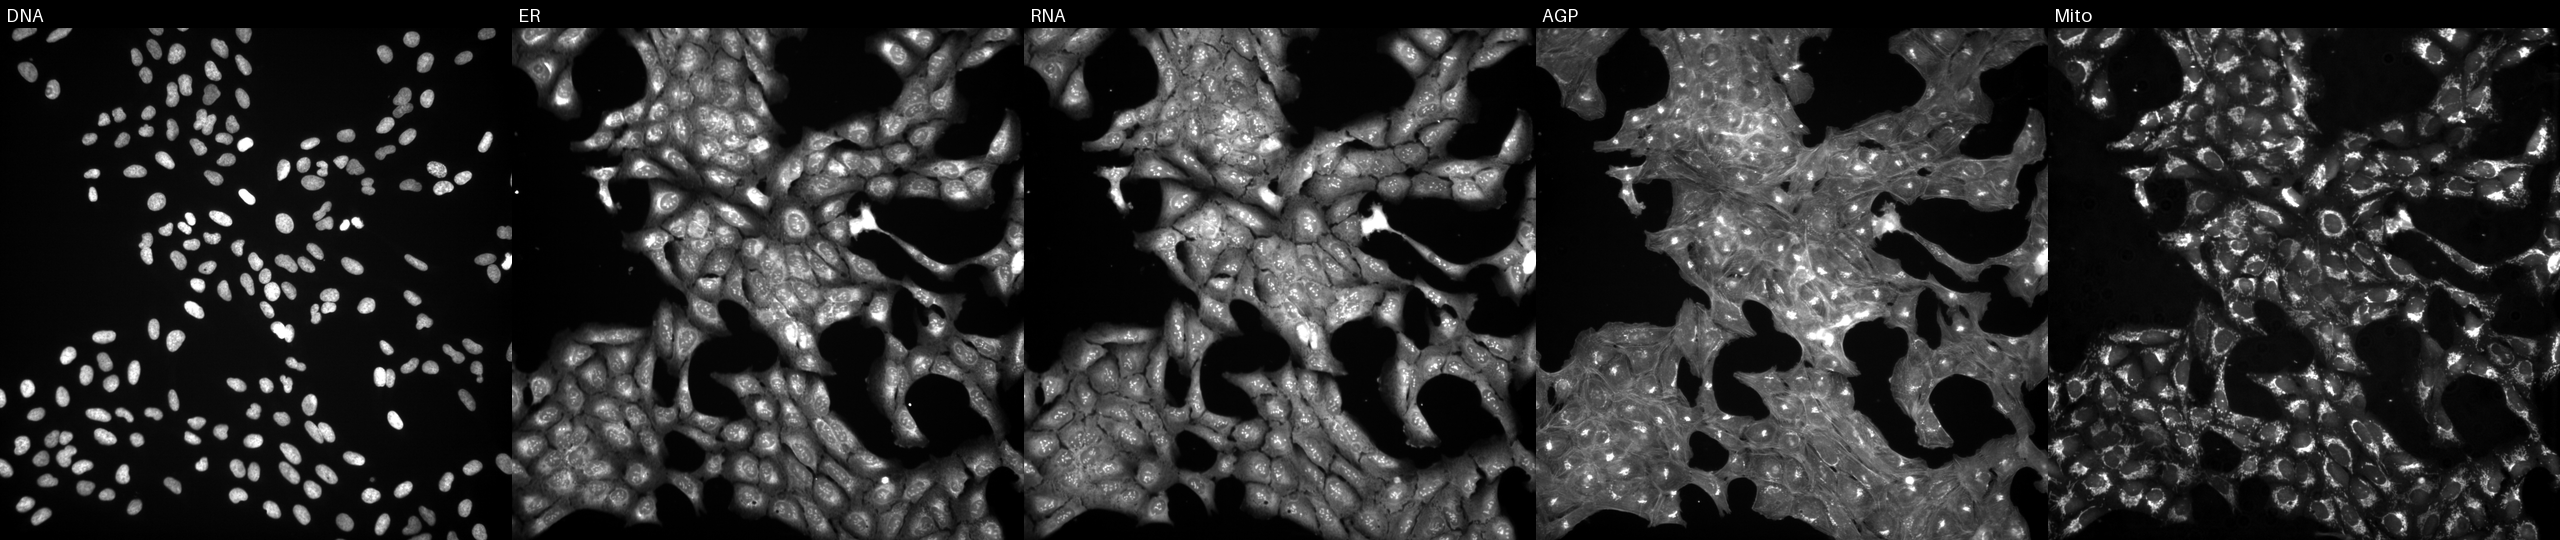
JUMP Cell Painting — COMPOUND plate. U2OS cells exposed to DMSO alone as a negative control. From left to right: DNA (nuclei); ER (endoplasmic reticulum); RNA (nucleoli and cytoplasmic RNA); AGP (actin cytoskeleton, Golgi, and plasma membrane); Mito (mitochondria).